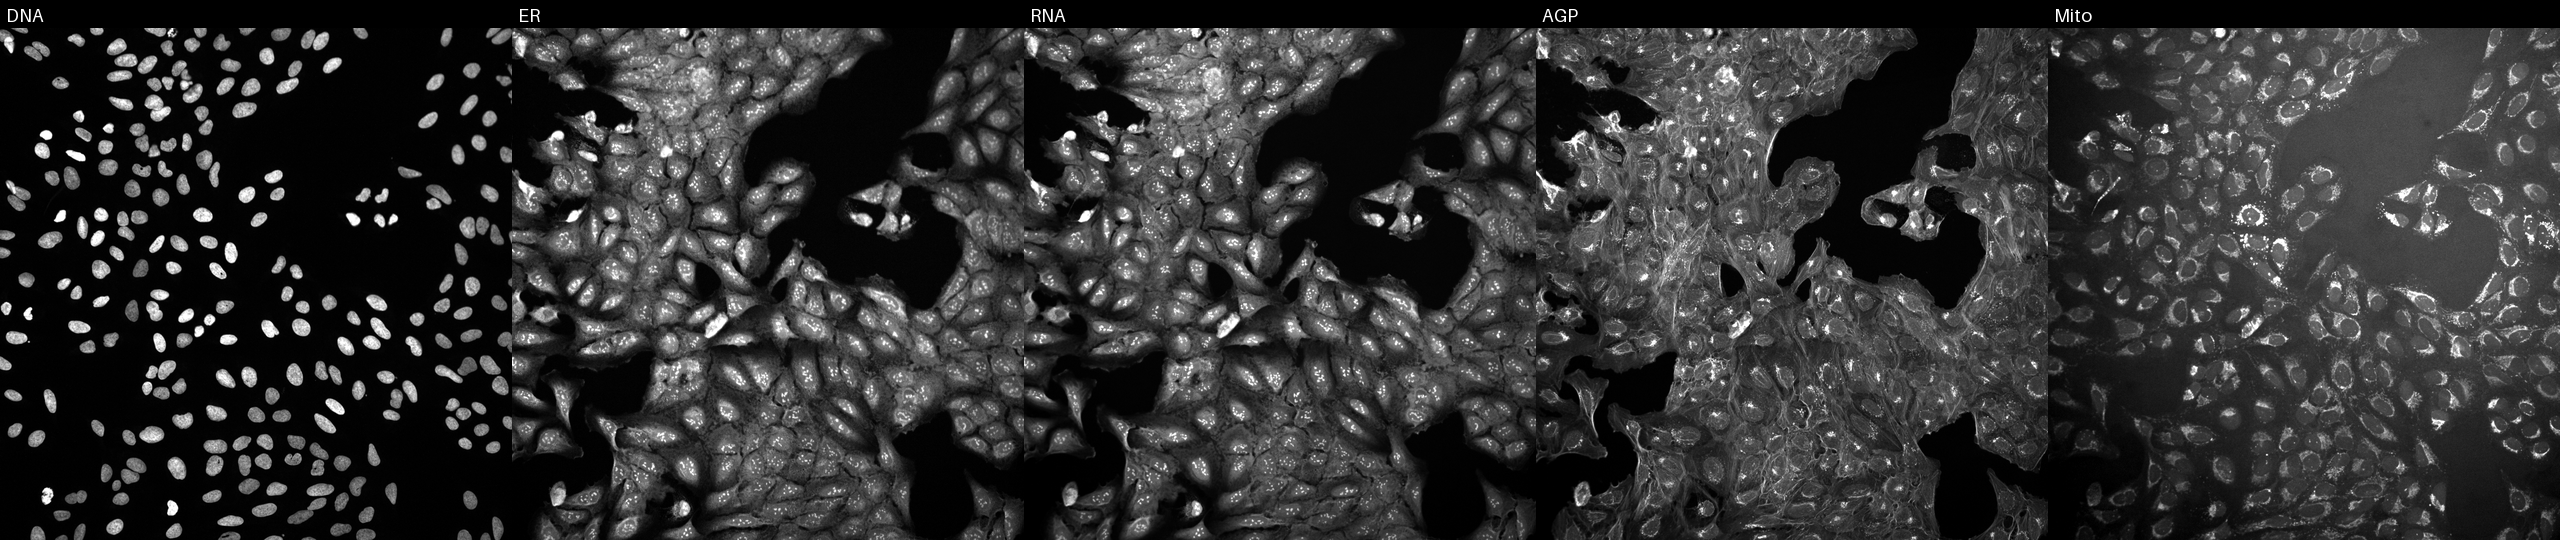
High-content fluorescence microscopy (Cell Painting). Cell line: U2OS. Perturbation: treated with a small-molecule compound (InChIKey BBHJTPHCVSOBAQ-UHFFFAOYSA-N) [SMILES: CN1CCN(Cc2cnc(N3CCCCC3)nc2)CC12CCNC(=O)CC2] (JUMP id JCP2022_005201). Panels show, left to right, DNA, ER, RNA, AGP, and Mito. Source 10, plate Dest210531-152149, well B13.